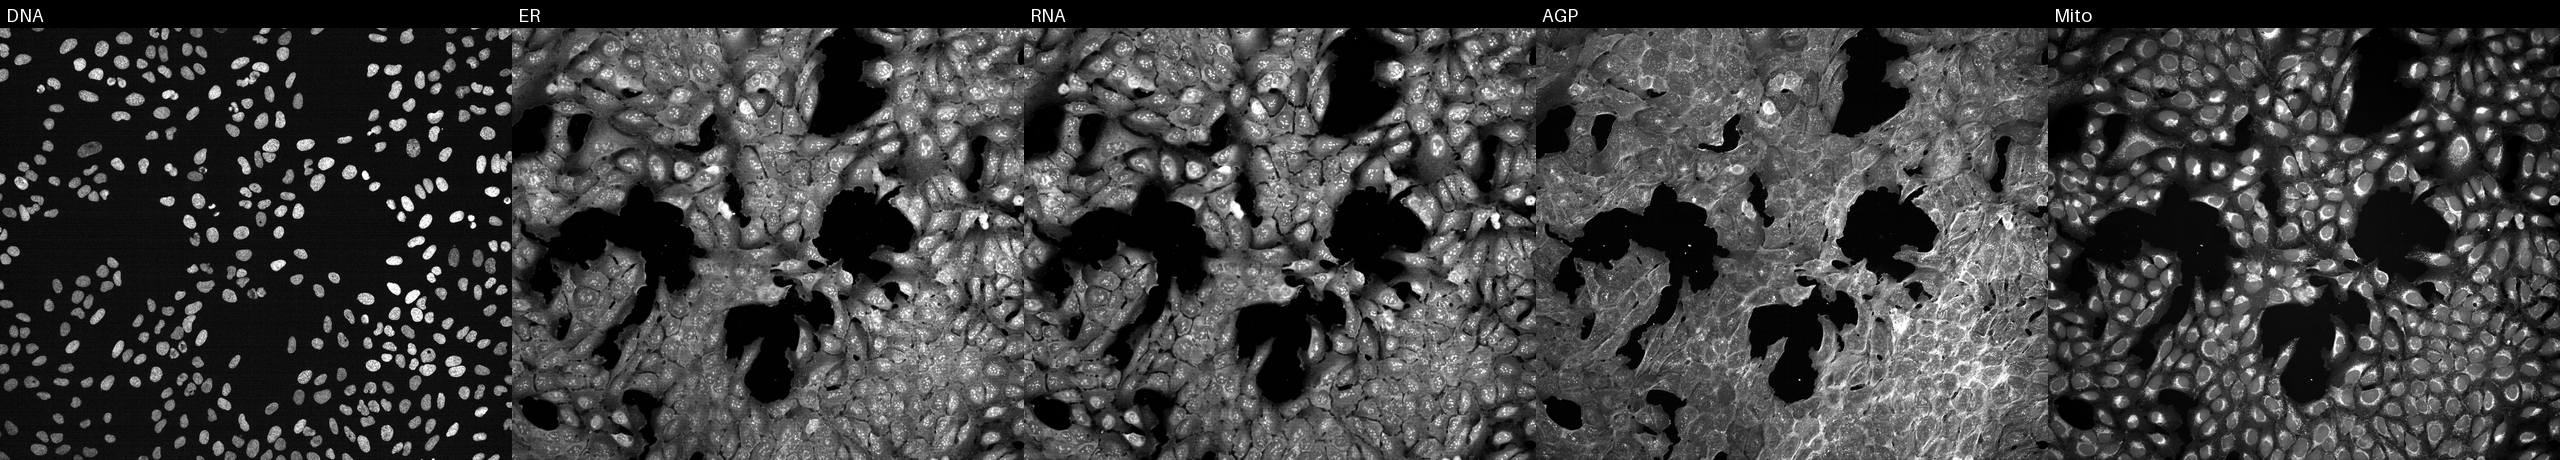
U2OS cells, Cell Painting assay, treated with DMSO vehicle only (negative control) (JUMP id JCP2022_033924). Channels (left→right): DNA (nuclei); ER (endoplasmic reticulum); RNA (nucleoli and cytoplasmic RNA); AGP (actin cytoskeleton, Golgi, and plasma membrane); Mito (mitochondria). Each panel is percentile-stretched 16-bit fluorescence.